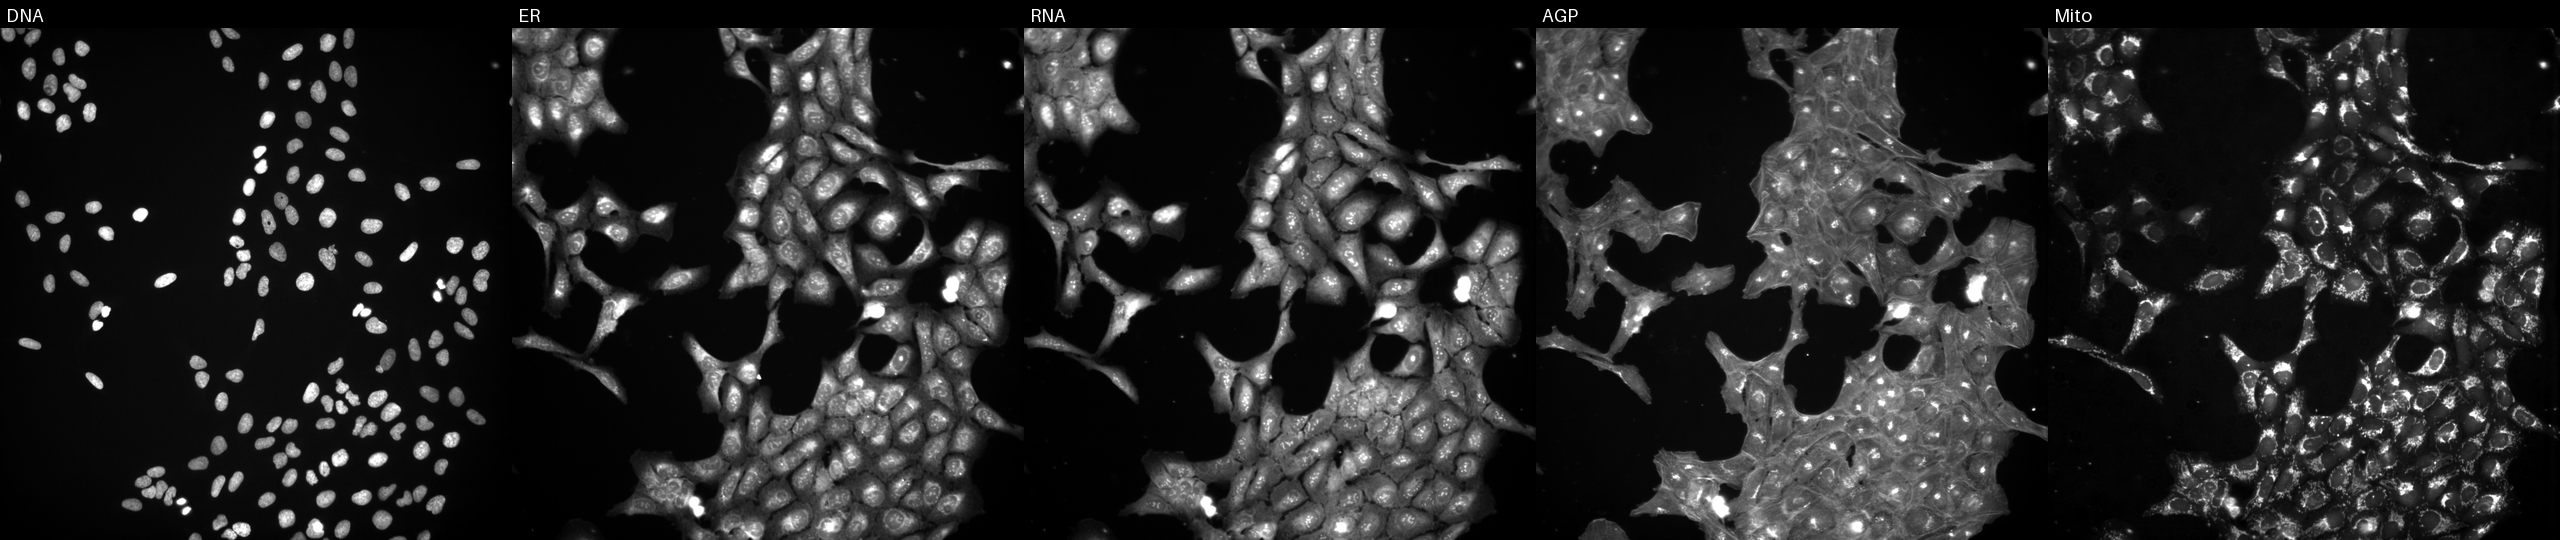
Five-channel Cell Painting image of U2OS cells exposed to a small-molecule compound (InChIKey JMVZXJRBRQCROS-UHFFFAOYSA-N) (JUMP id JCP2022_040810). Channels (left→right): Hoechst 33342, concanavalin A, SYTO 14, phalloidin and WGA, MitoTracker.